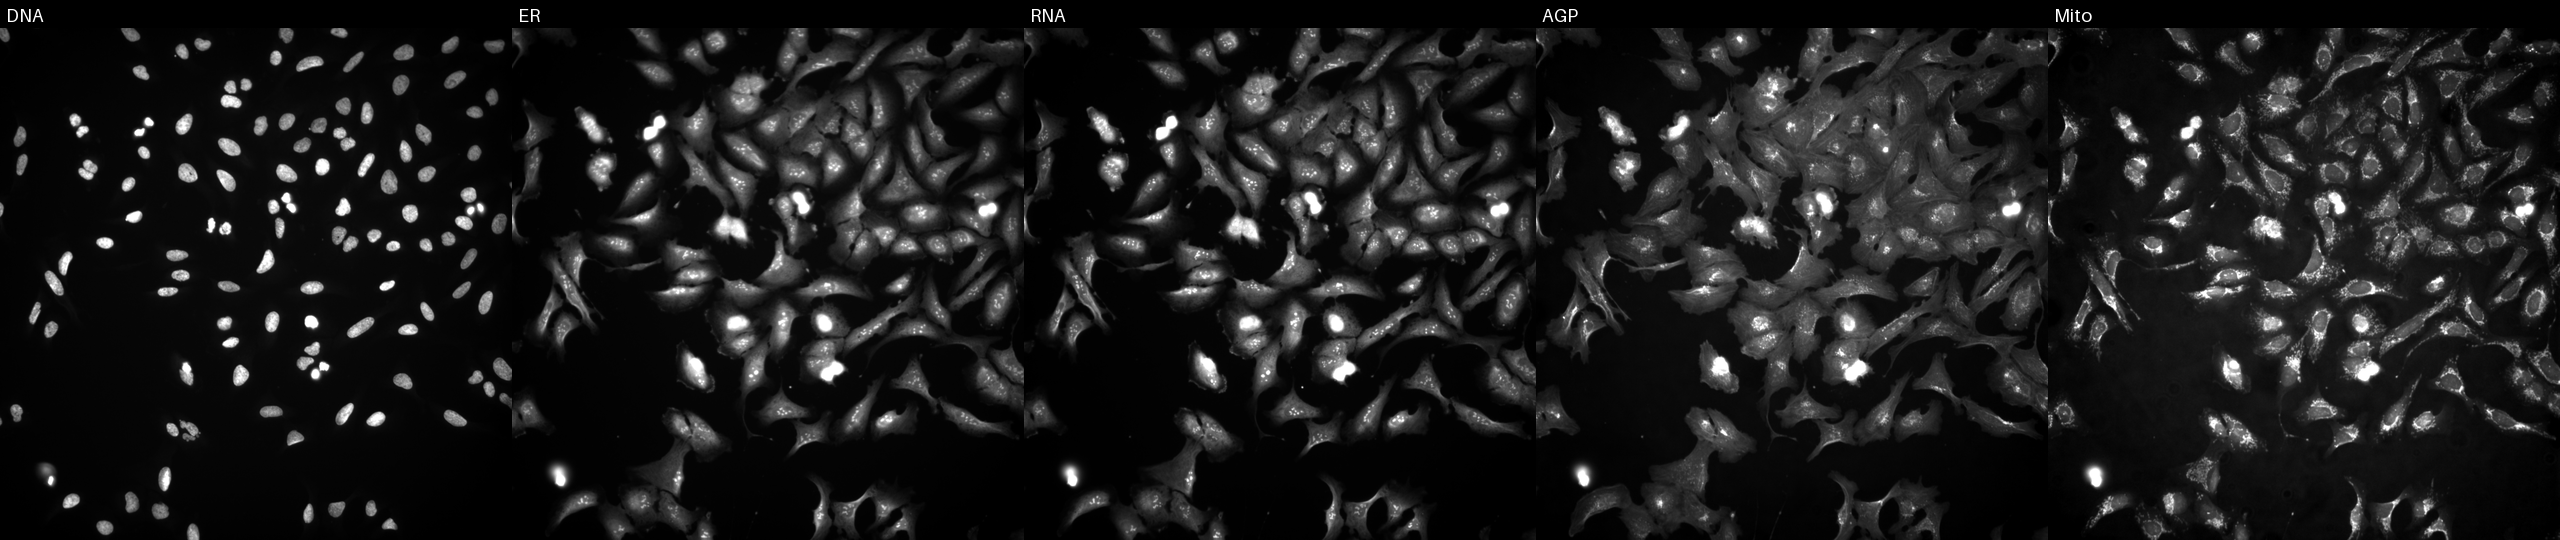
From left to right: DNA, ER, RNA, AGP, and Mito. U2OS osteosarcoma cells expressing LacZ (ORF negative control). Cell Painting assay, JUMP-CP dataset.